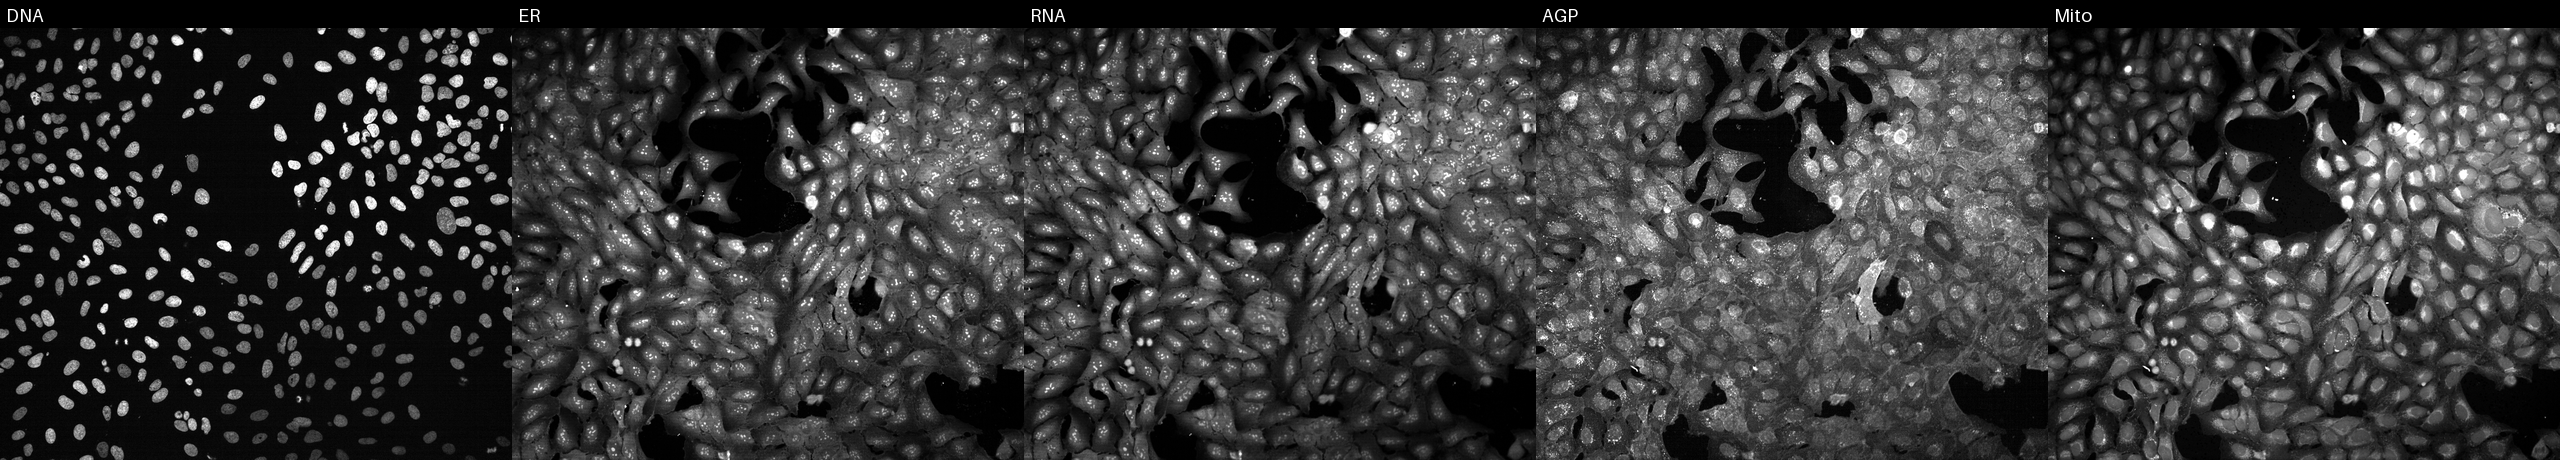
JUMP Cell Painting — CRISPR plate. U2OS cells CRISPR-edited to disrupt CYP26B1 (JUMP id JCP2022_801628). From left to right: Hoechst 33342, concanavalin A, SYTO 14, phalloidin and WGA, MitoTracker. Source 13, plate CP-CC9-R1-01, well O18.